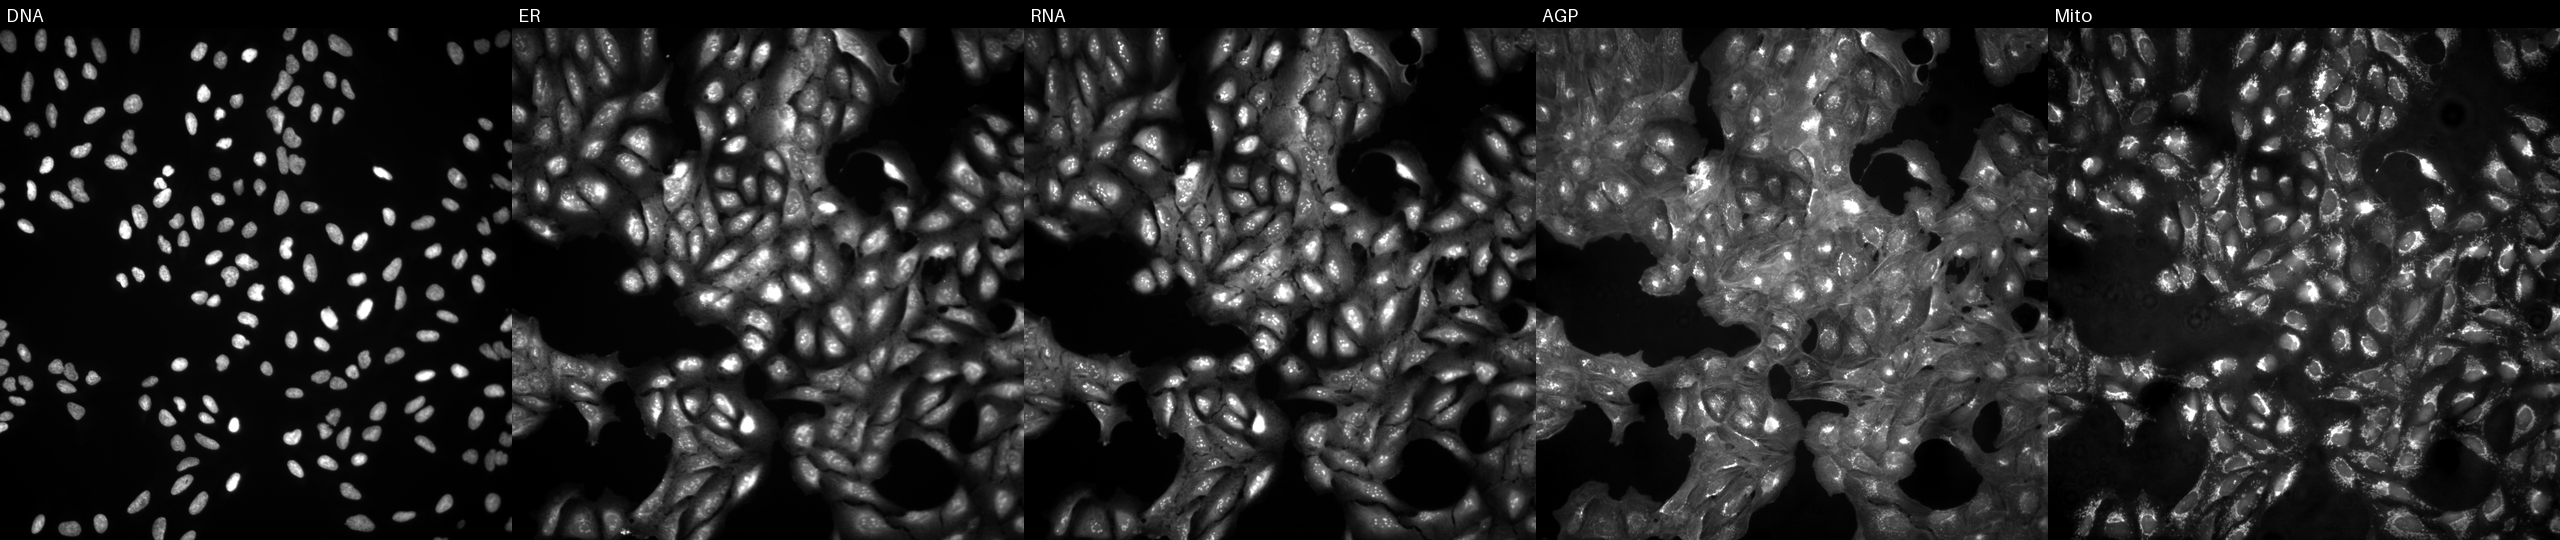
From left to right: DNA (nuclei); ER (endoplasmic reticulum); RNA (nucleoli and cytoplasmic RNA); AGP (actin cytoskeleton, Golgi, and plasma membrane); Mito (mitochondria). U2OS osteosarcoma cells untreated (empty-well control). Cell Painting assay, JUMP-CP dataset.